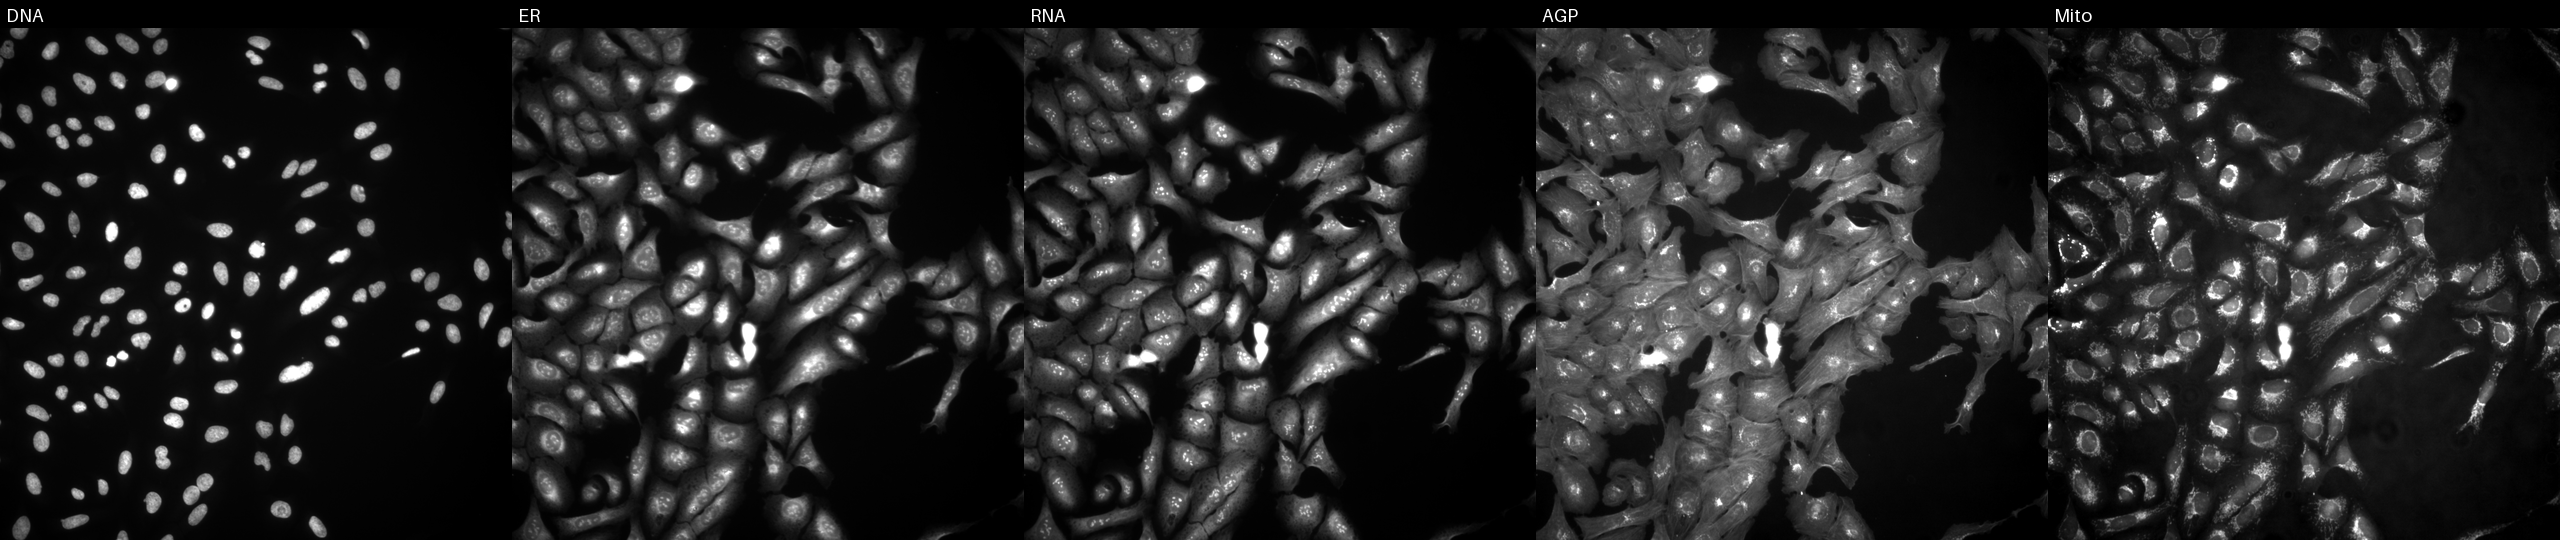
U2OS cells, Cell Painting assay, expressing LUCIFERASE (ORF negative control). Channels (left→right): DNA (nuclei); ER (endoplasmic reticulum); RNA (nucleoli and cytoplasmic RNA); AGP (actin cytoskeleton, Golgi, and plasma membrane); Mito (mitochondria). Each panel is percentile-stretched 16-bit fluorescence. Source 4, plate BR00123509, well K14.